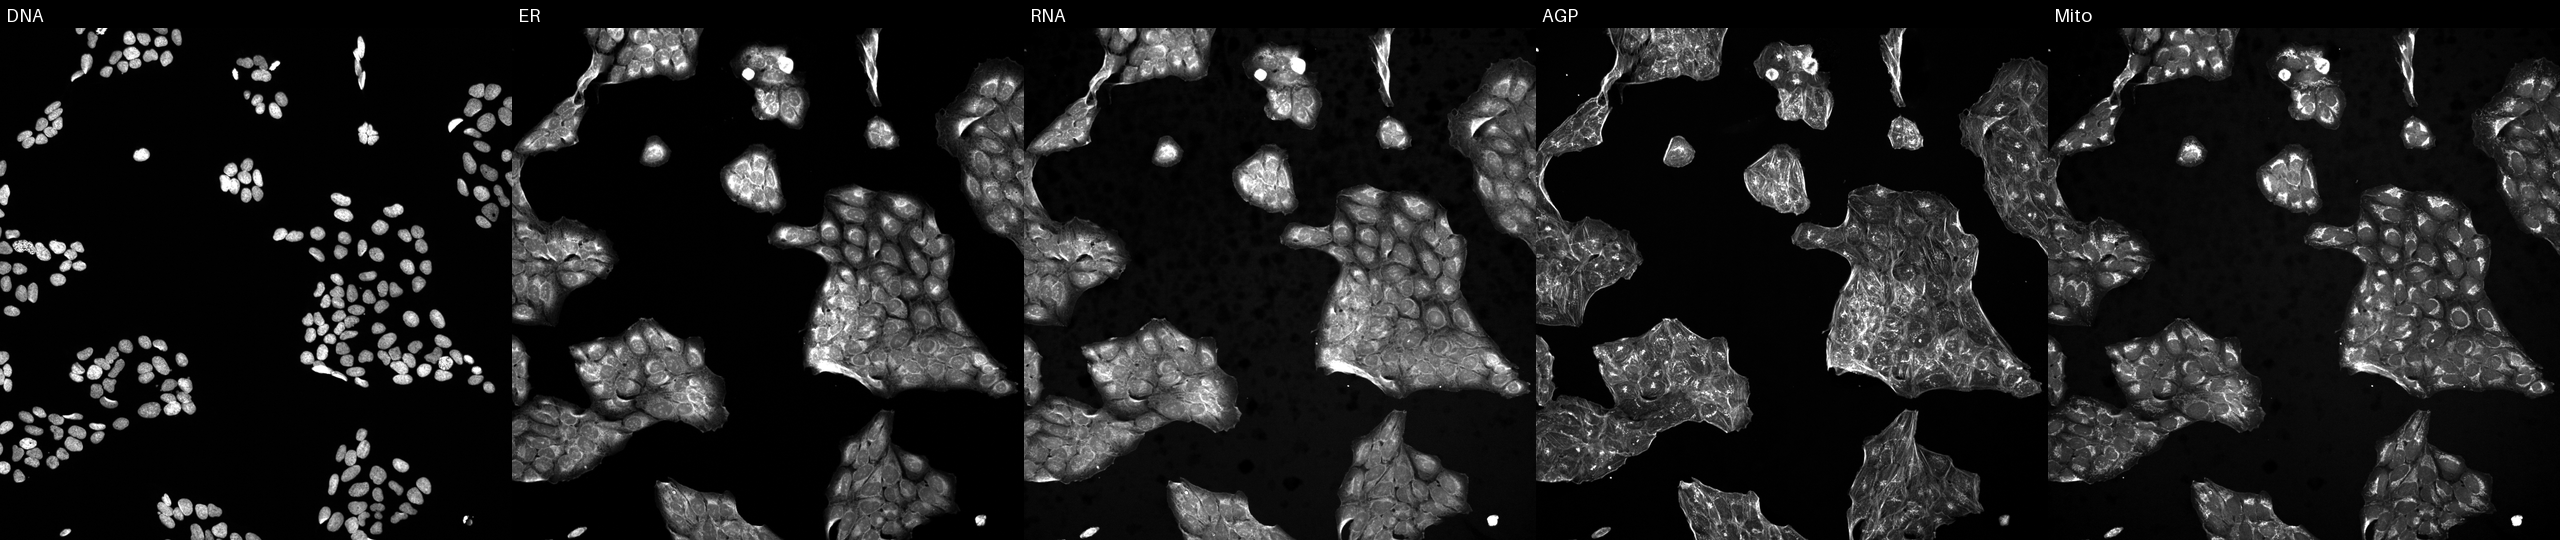
Five-channel Cell Painting image of U2OS cells exposed to a small-molecule compound (InChIKey ZVPDNRVYHLRXLX-UHFFFAOYSA-N) (JUMP id JCP2022_115963). Panels show, left to right, DNA (nuclei); ER (endoplasmic reticulum); RNA (nucleoli and cytoplasmic RNA); AGP (actin cytoskeleton, Golgi, and plasma membrane); Mito (mitochondria).